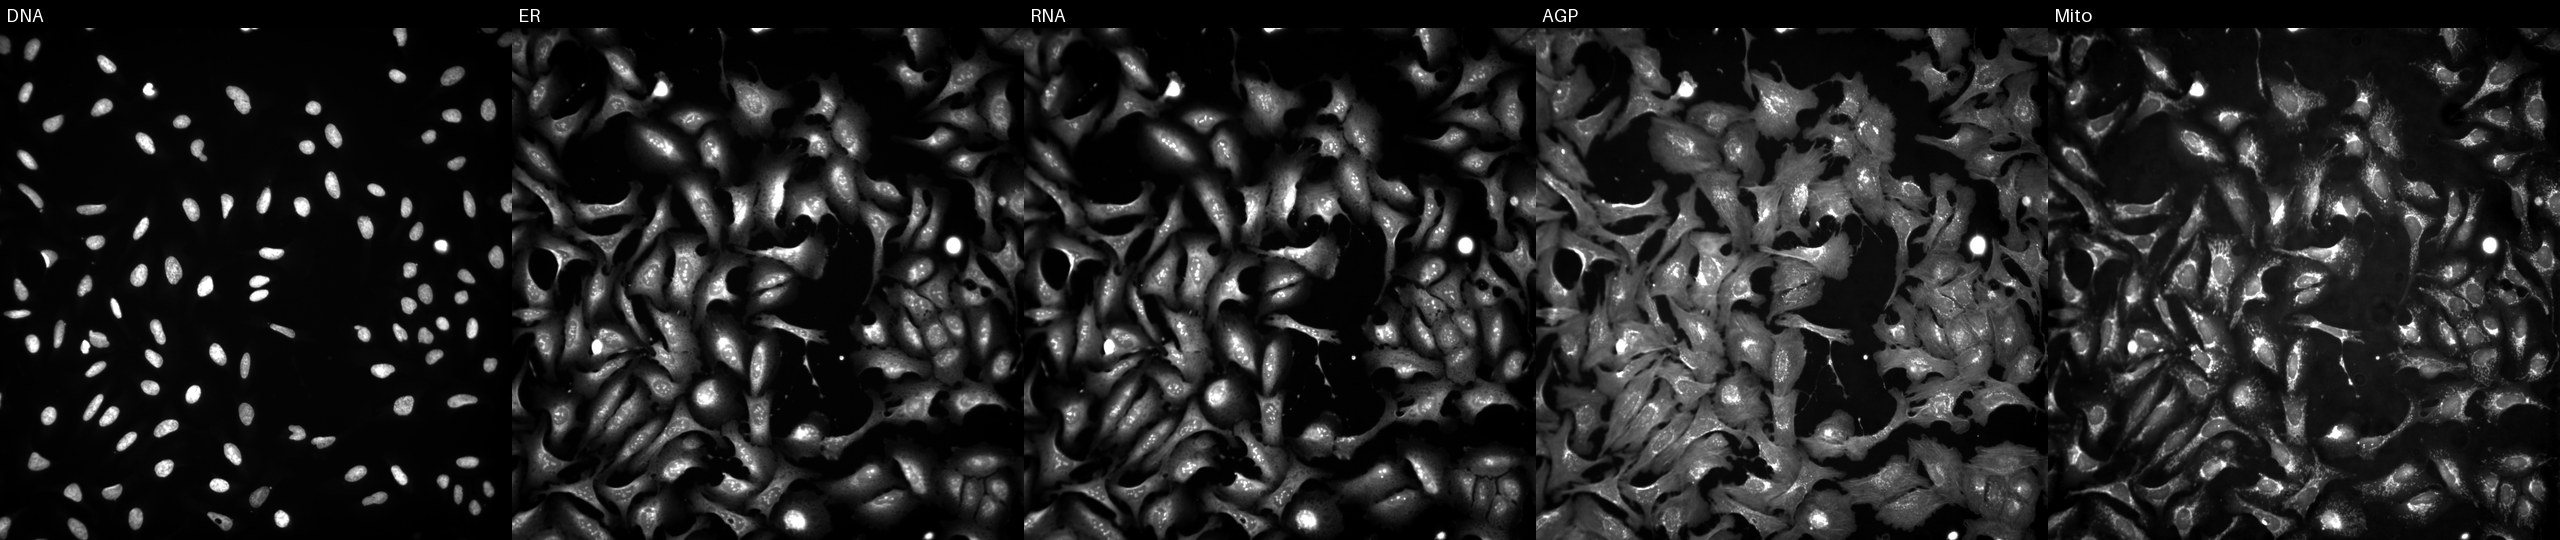
Channels (left→right): DNA (nuclei); ER (endoplasmic reticulum); RNA (nucleoli and cytoplasmic RNA); AGP (actin cytoskeleton, Golgi, and plasma membrane); Mito (mitochondria). U2OS osteosarcoma cells with FER overexpressed (ORF) (JUMP id JCP2022_913666). Cell Painting assay, JUMP-CP dataset.